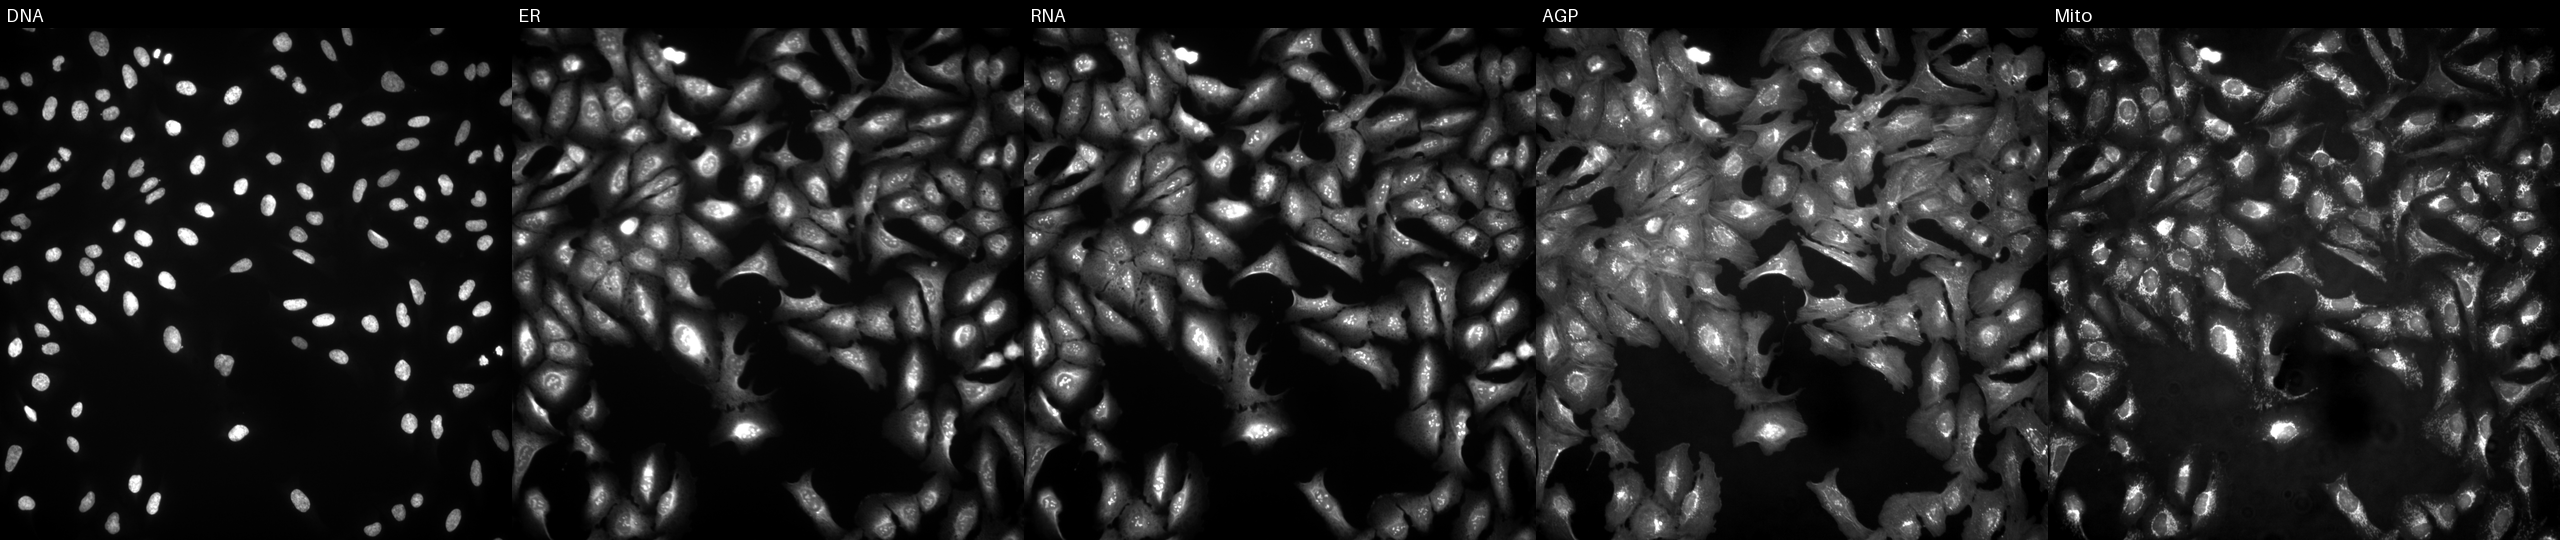
U2OS cells, Cell Painting assay, overexpressing PCOTH via ORF transduction. Panels show, left to right, DNA (nuclei); ER (endoplasmic reticulum); RNA (nucleoli and cytoplasmic RNA); AGP (actin cytoskeleton, Golgi, and plasma membrane); Mito (mitochondria). Each panel is percentile-stretched 16-bit fluorescence. Source 4, plate BR00124790, well E08.